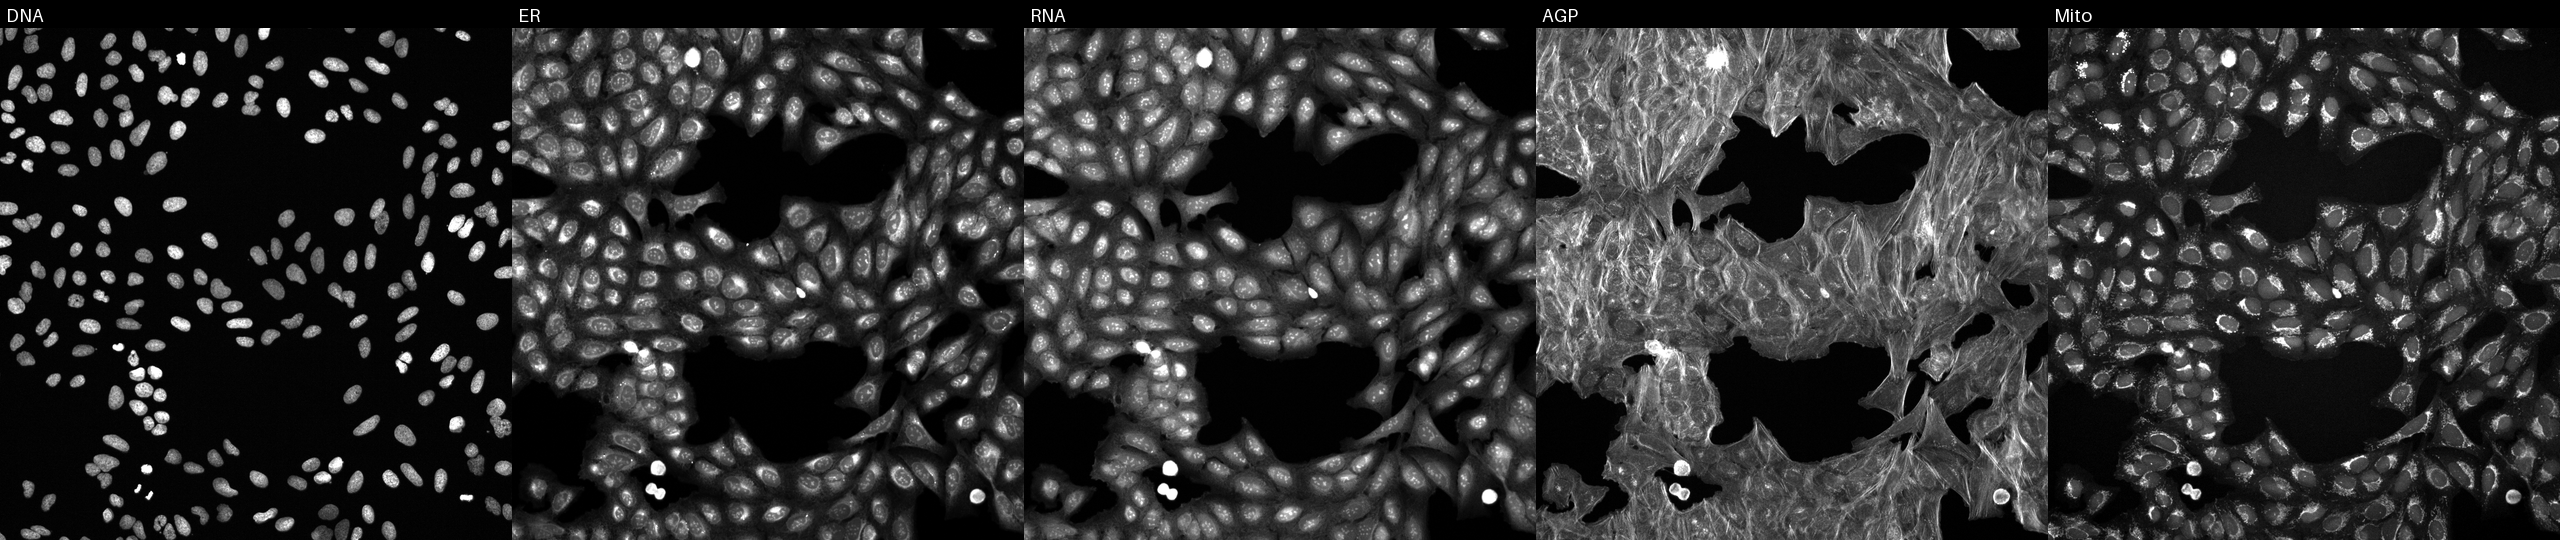
High-content fluorescence microscopy (Cell Painting). Cell line: U2OS. Perturbation: treated with a small-molecule compound. Channels (left→right): DNA, ER, RNA, AGP, and Mito.